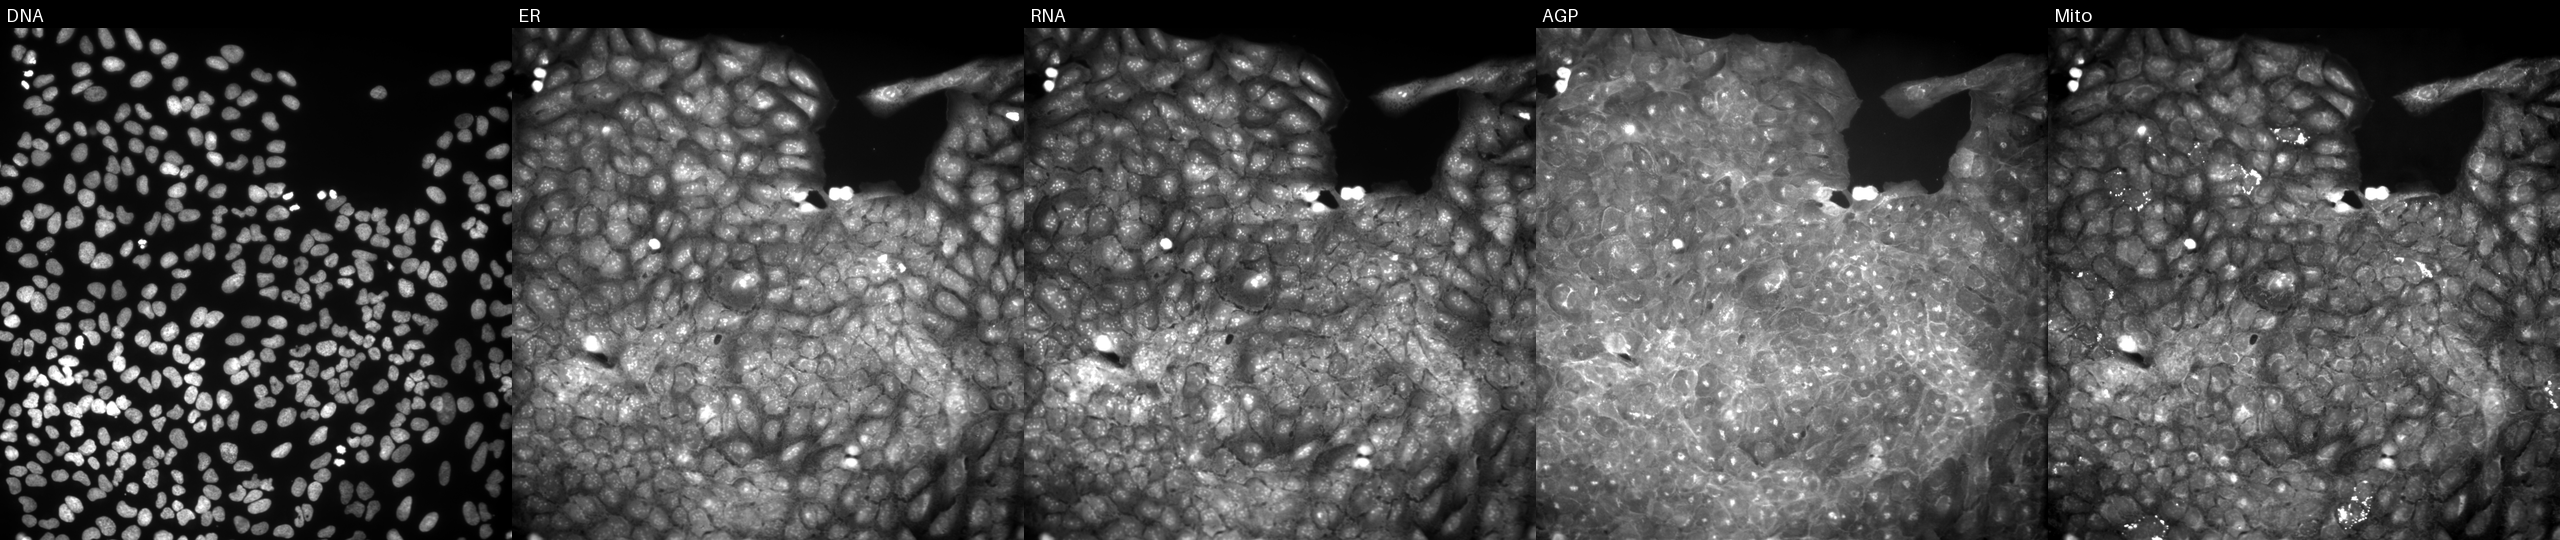
Five-channel Cell Painting image of U2OS cells exposed to the positive-control compound quinidine (JUMP id JCP2022_050797). From left to right: Hoechst 33342, concanavalin A, SYTO 14, phalloidin and WGA, MitoTracker.